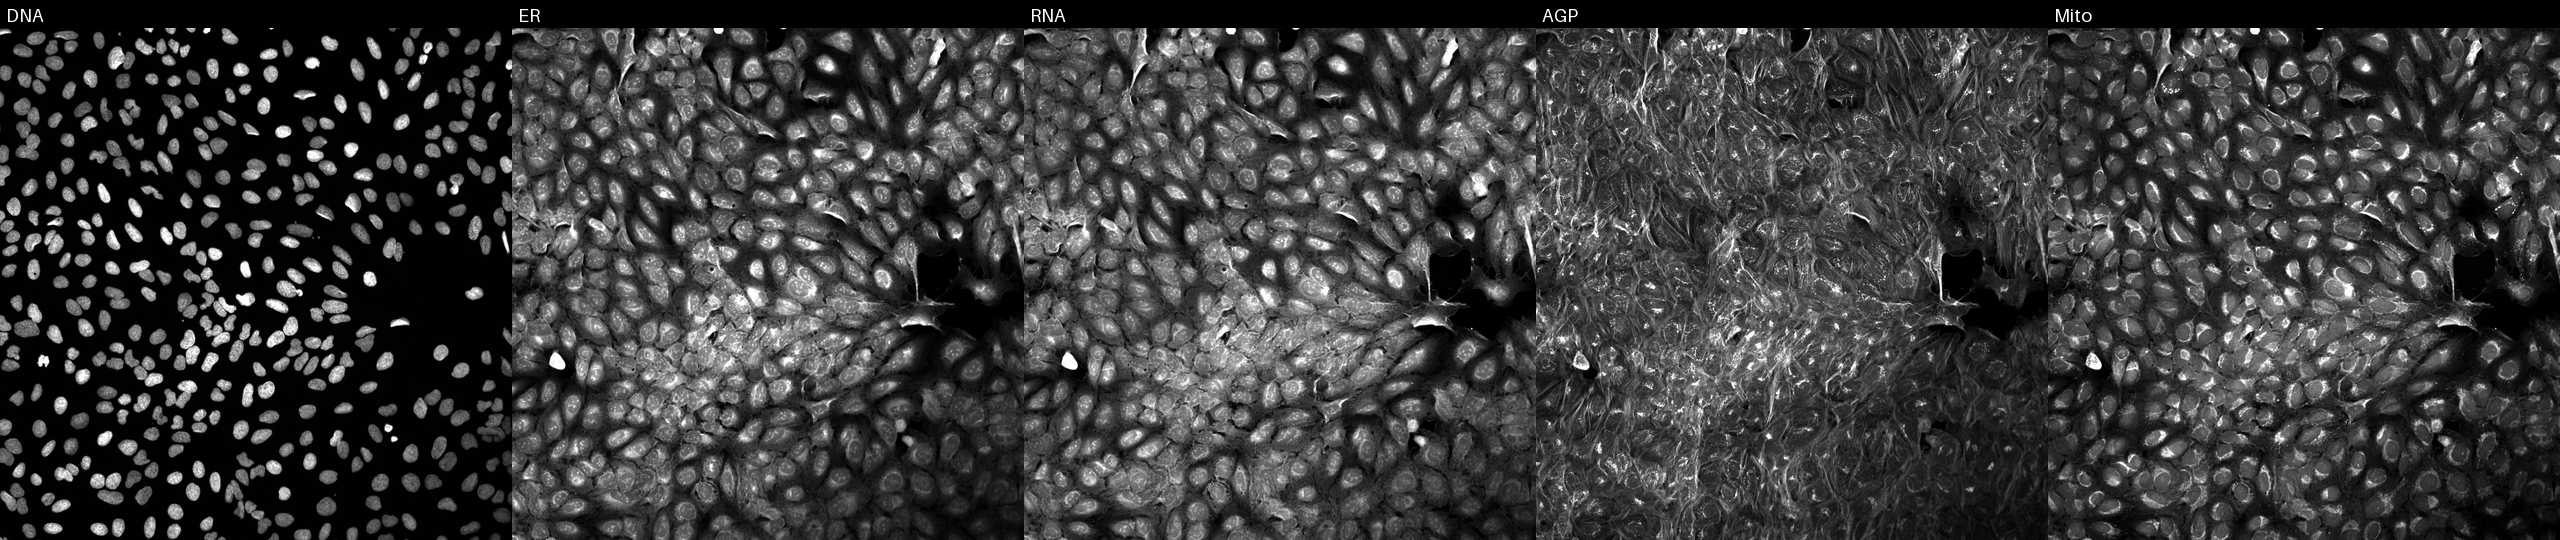
High-content fluorescence microscopy (Cell Painting). Cell line: U2OS. Perturbation: treated with a small-molecule compound (InChIKey WFIUUTQFTCSUKD-UHFFFAOYSA-N) (JUMP id JCP2022_098377). From left to right: Hoechst 33342, concanavalin A, SYTO 14, phalloidin and WGA, MitoTracker.